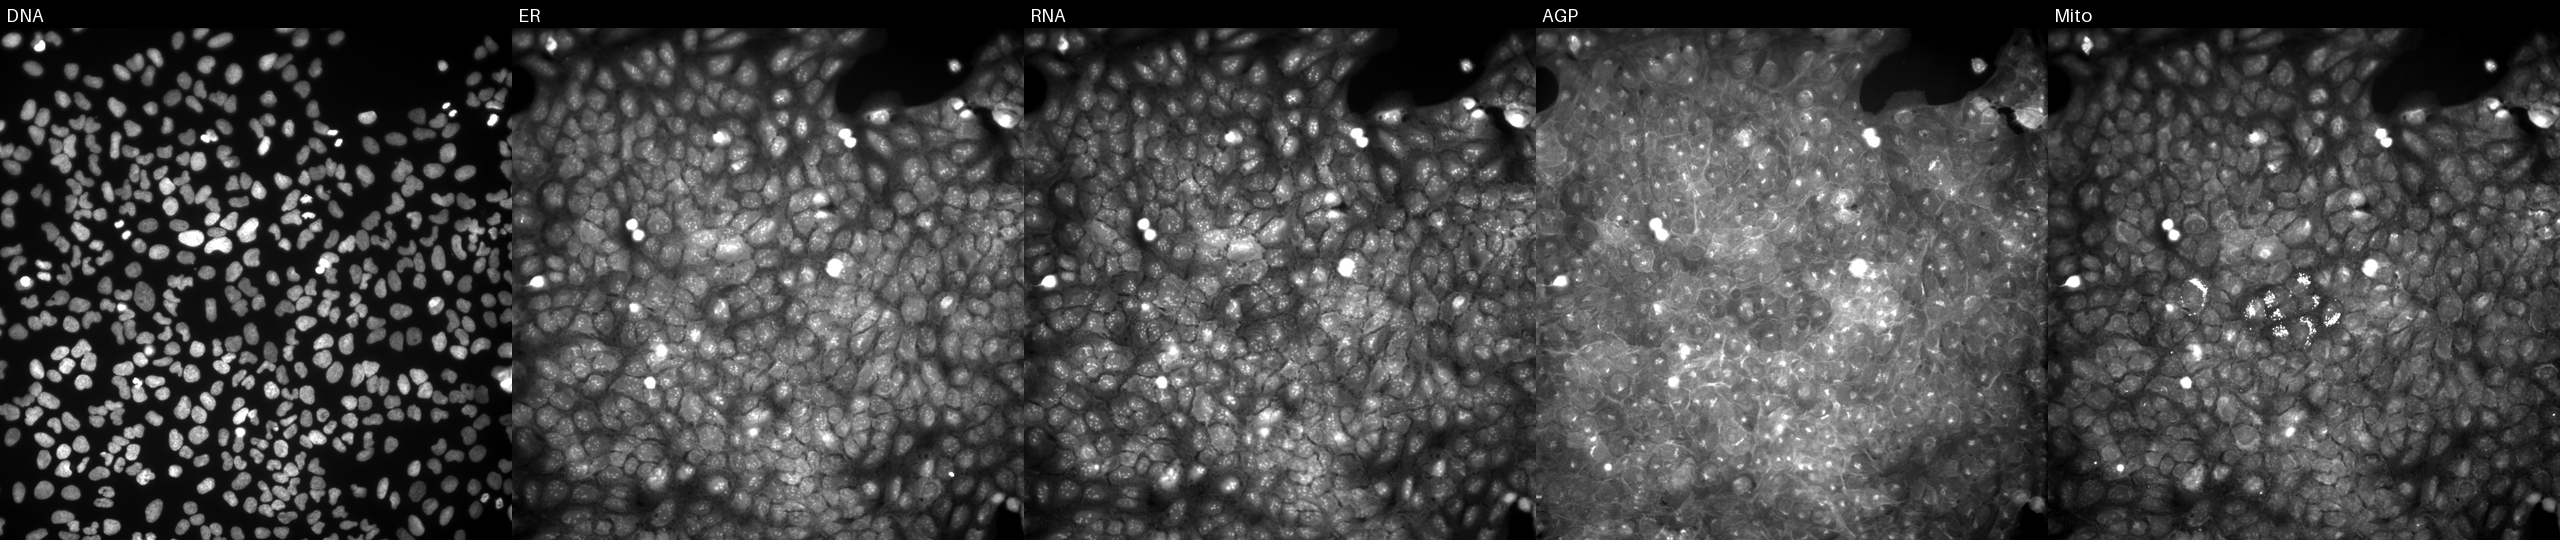
Five-channel Cell Painting image of U2OS cells perturbed with a small-molecule compound (JUMP id JCP2022_053186). From left to right: Hoechst 33342, concanavalin A, SYTO 14, phalloidin and WGA, MitoTracker.